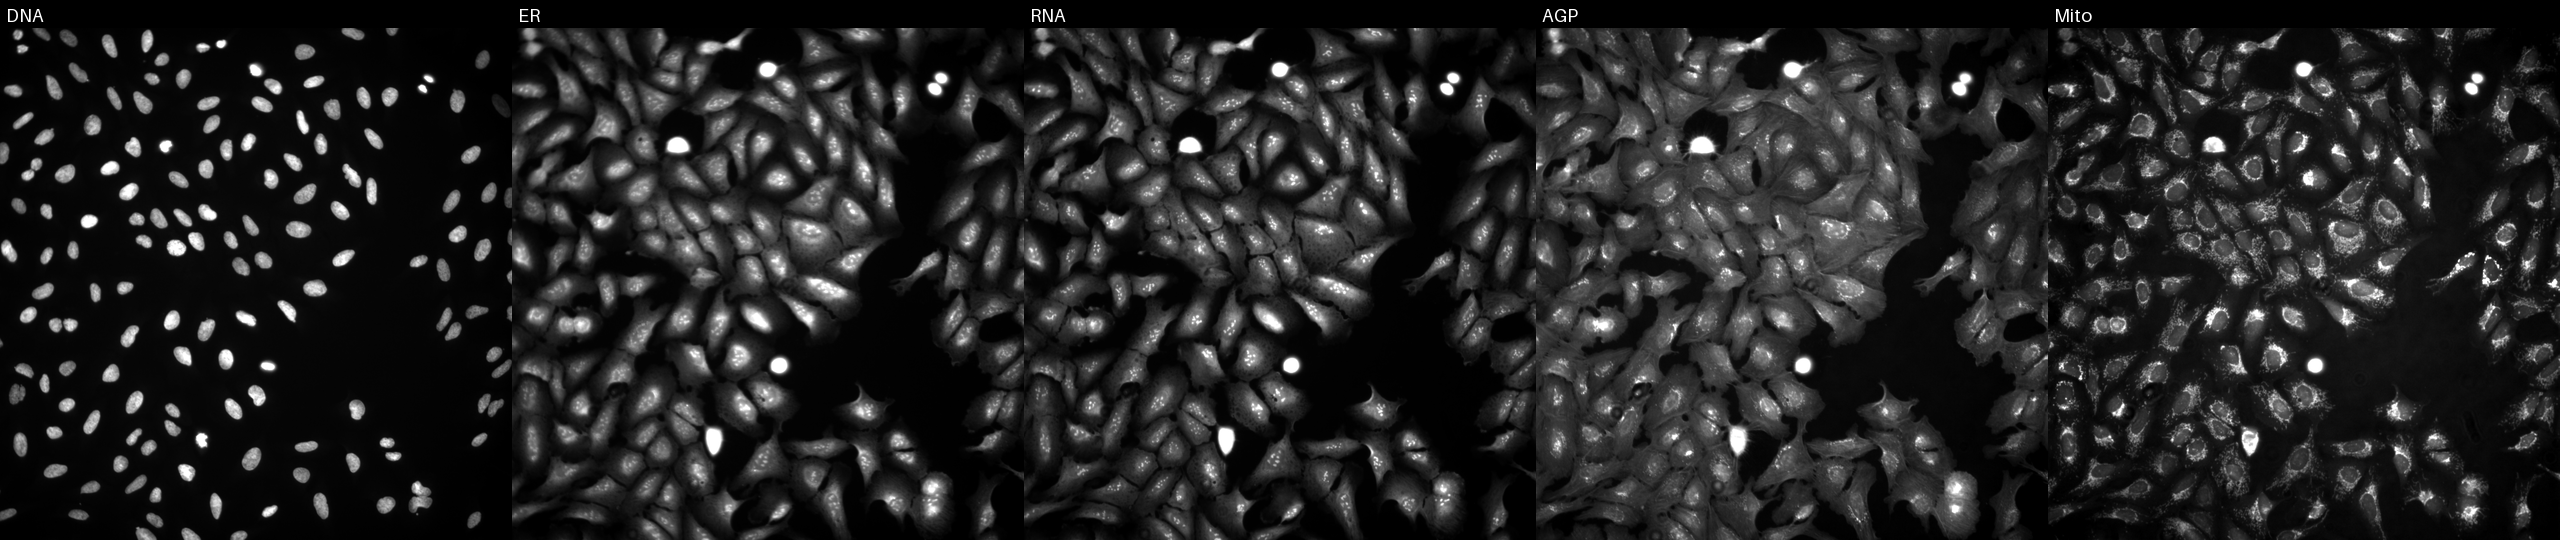
High-content fluorescence microscopy (Cell Painting). Cell line: U2OS. Perturbation: overexpressing ARMC9 via ORF transduction. Channels (left→right): Hoechst 33342, concanavalin A, SYTO 14, phalloidin and WGA, MitoTracker.